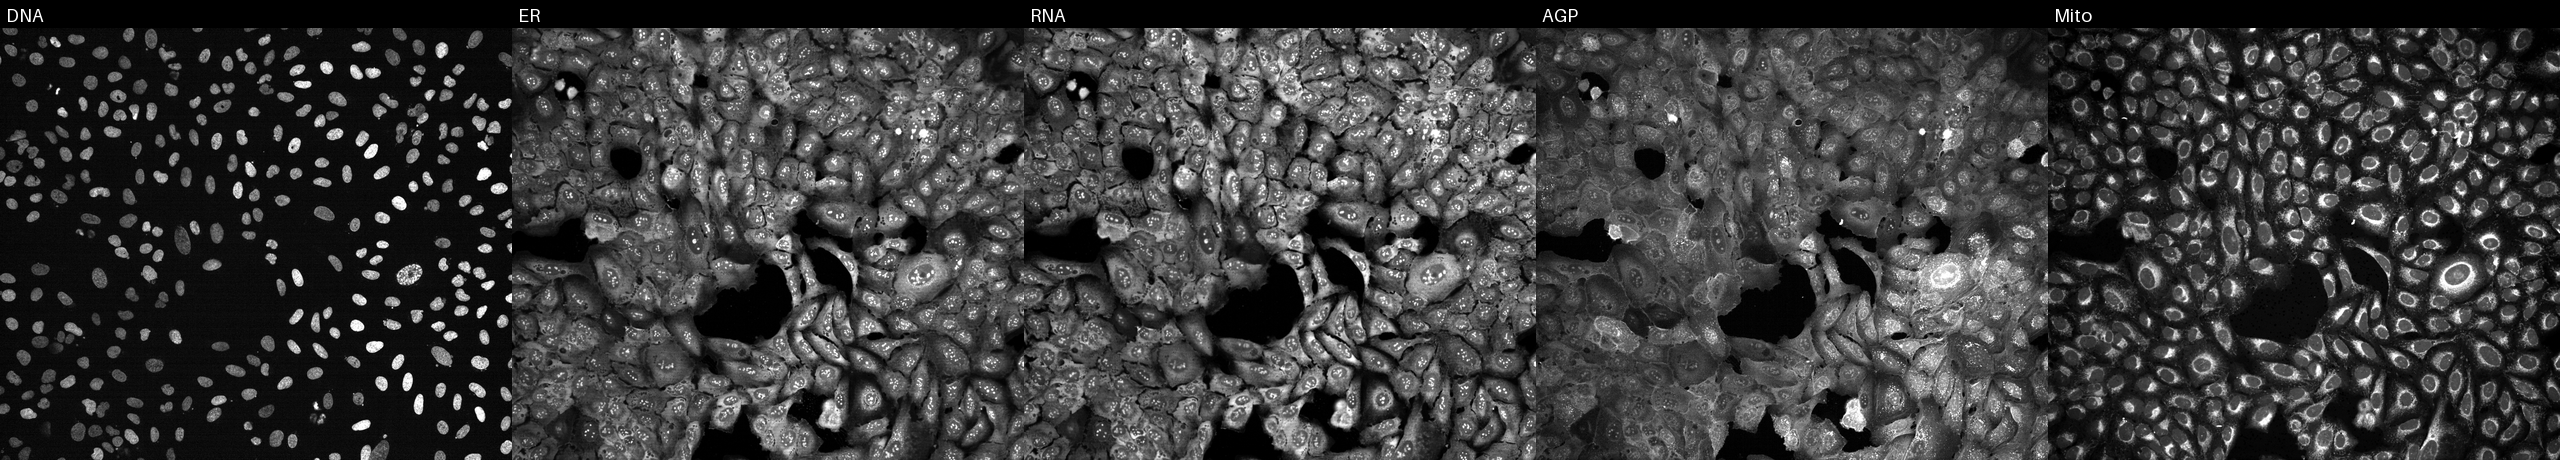
JUMP Cell Painting — CRISPR plate. U2OS cells with B4GALT3 knocked out by CRISPR. The five panels, left to right, show Hoechst 33342, concanavalin A, SYTO 14, phalloidin and WGA, MitoTracker. Source 13, plate CP-CC9-R4-04, well B06.